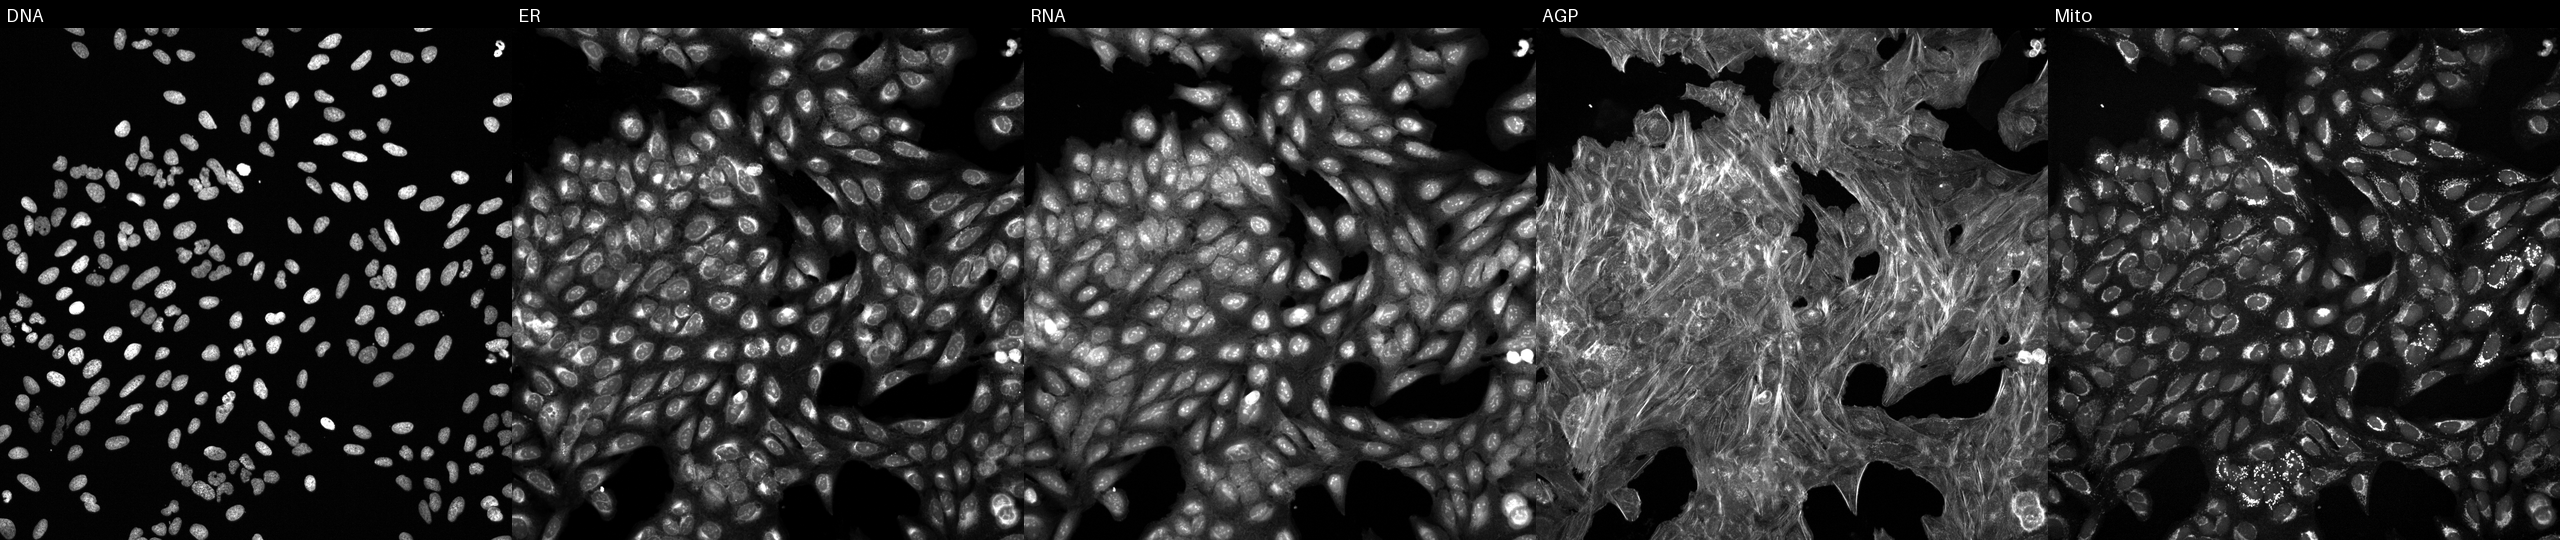
This image strip shows the five Cell Painting channels for a single field of U2OS cells treated with a small-molecule compound (InChIKey ZOGMTRLZHYWYLX-UHFFFAOYSA-N) [SMILES: COc1cccc(-n2nnc(S(=O)(=O)c3ccc(Cl)cc3)c2C)c1] (JUMP id JCP2022_114603). The five panels, left to right, show DNA (nuclei); ER (endoplasmic reticulum); RNA (nucleoli and cytoplasmic RNA); AGP (actin cytoskeleton, Golgi, and plasma membrane); Mito (mitochondria). Source 6, plate 110000293082, well L07.